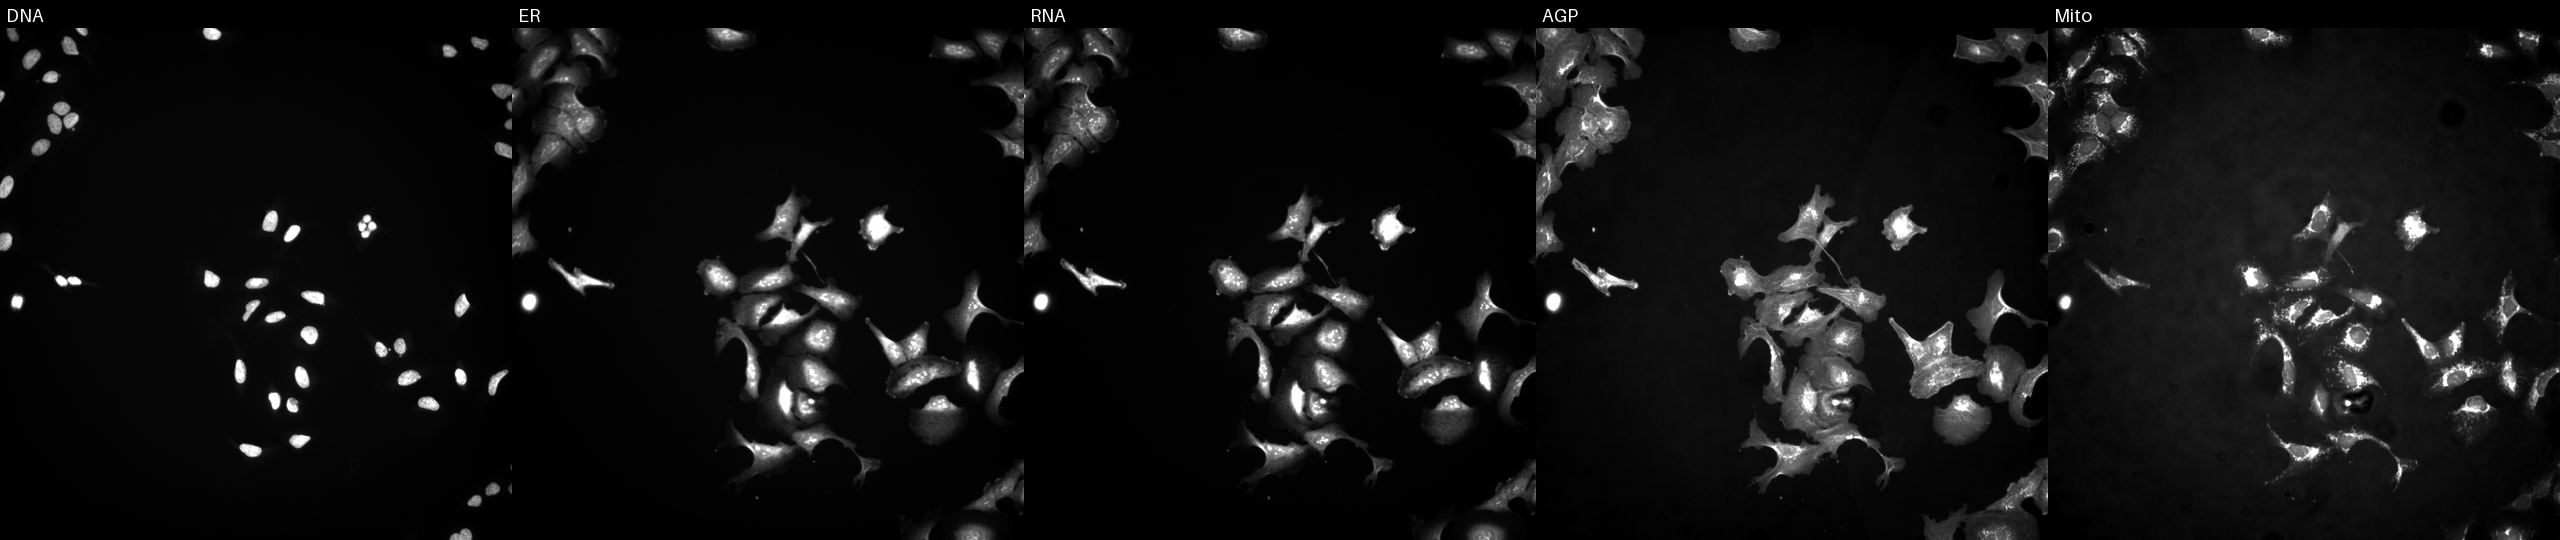
JUMP Cell Painting — ORF plate. U2OS cells transduced with an ORF construct for FERD3L (JUMP id JCP2022_912525). The five panels, left to right, show DNA, ER, RNA, AGP, and Mito. Source 4, plate BR00117035, well N02.